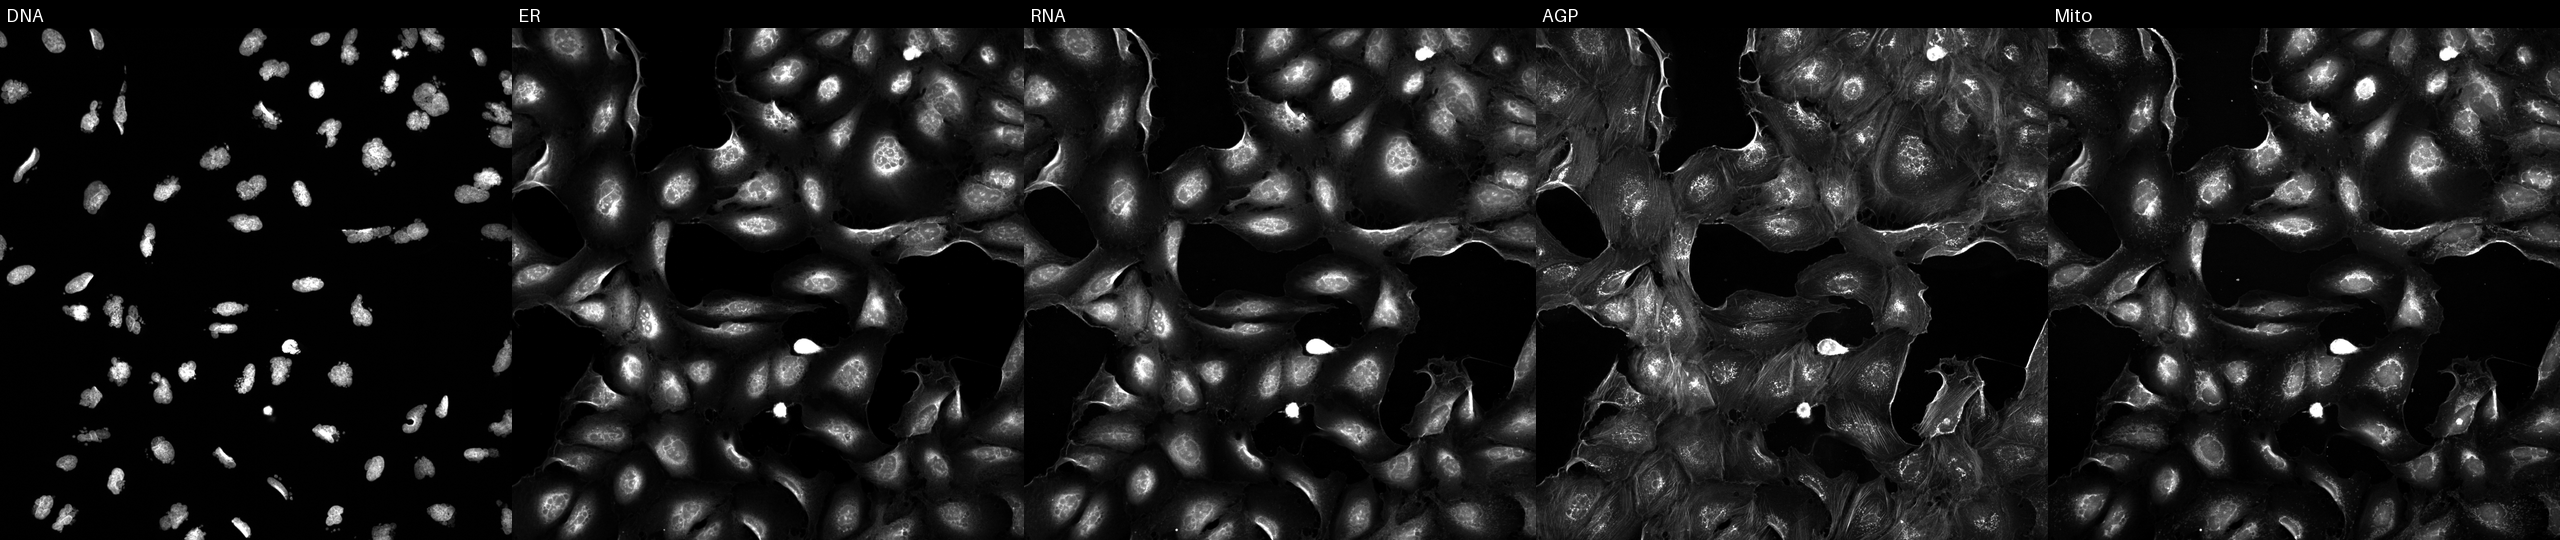
Five-channel Cell Painting image of U2OS cells treated with AMG900 (positive-control compound). Channels (left→right): DNA, ER, RNA, AGP, and Mito.